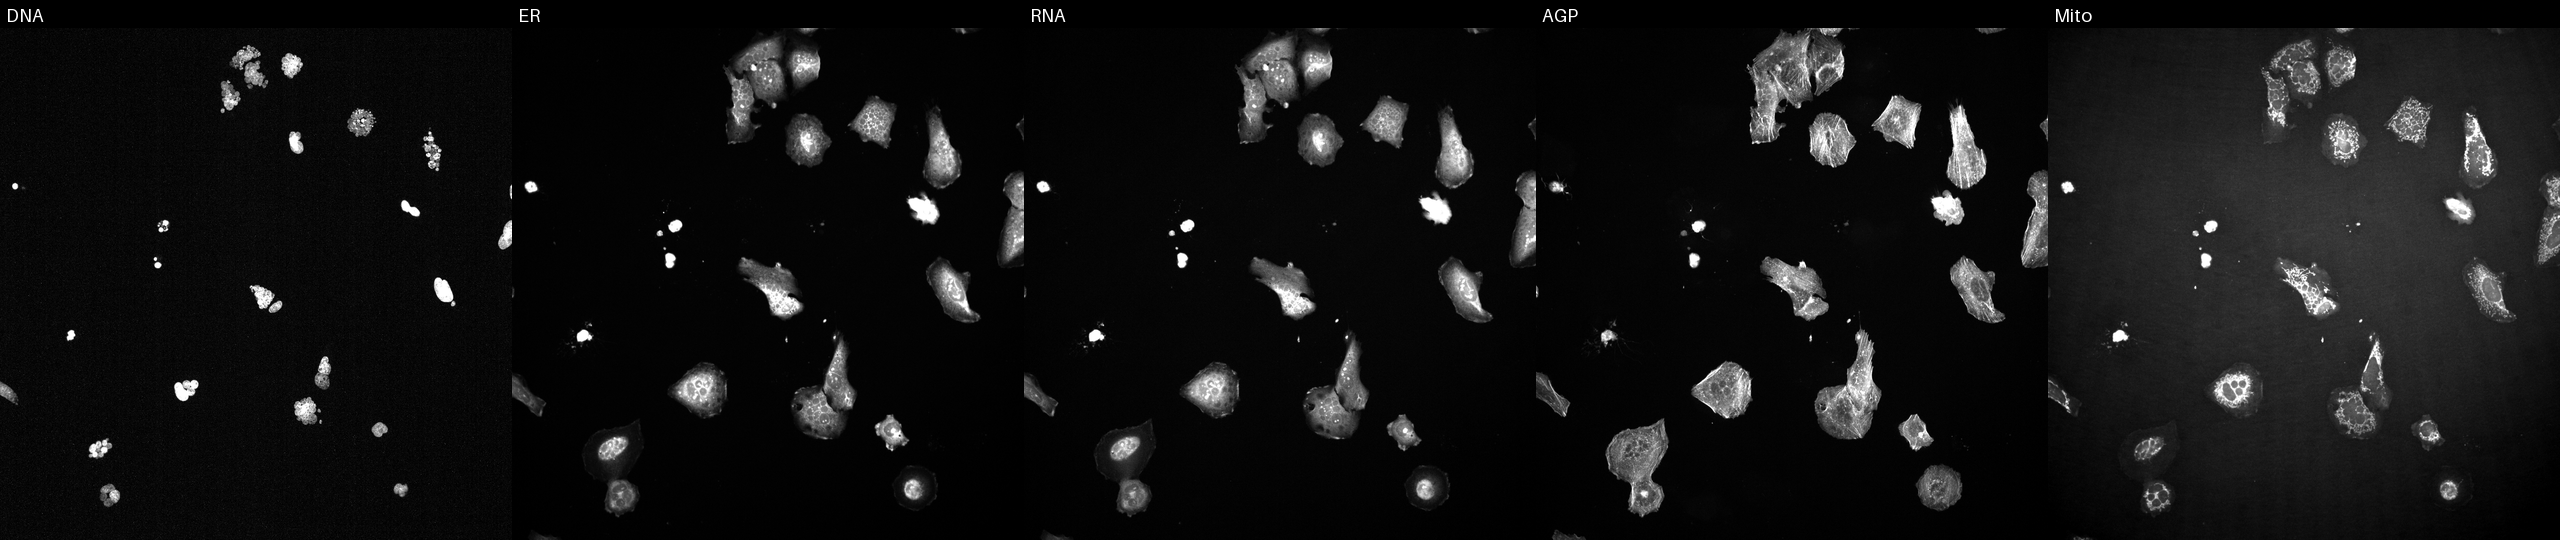
U2OS cells, Cell Painting assay, exposed to a small-molecule compound (InChIKey RAOCRURYZCVHMG-UHFFFAOYSA-N). From left to right: Hoechst 33342, concanavalin A, SYTO 14, phalloidin and WGA, MitoTracker. Each panel is percentile-stretched 16-bit fluorescence.